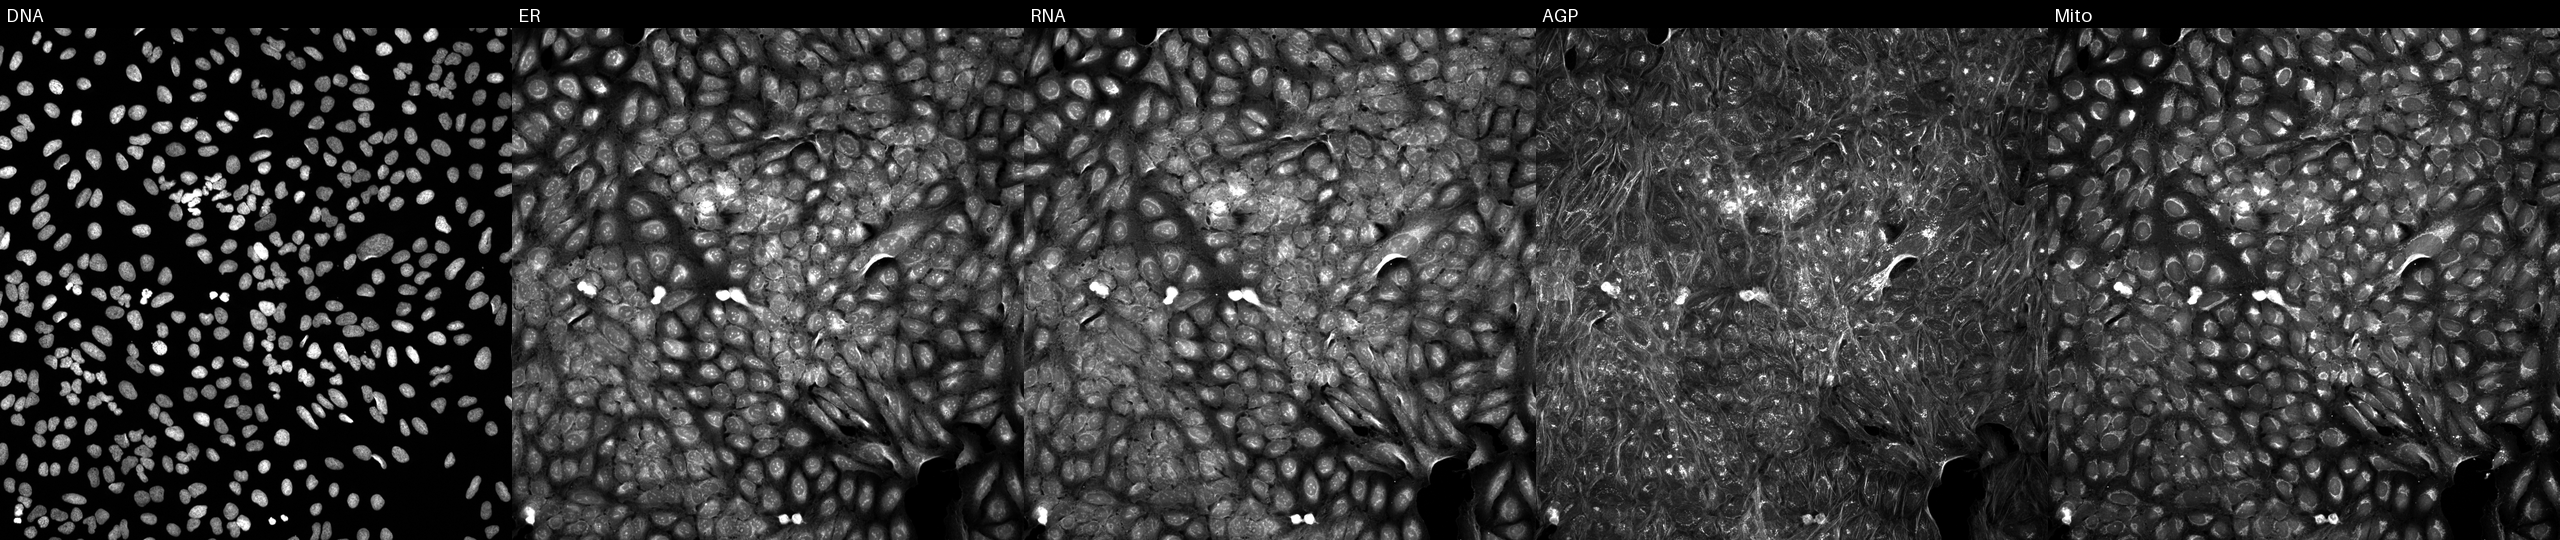
Five-channel Cell Painting image of U2OS cells perturbed with a small-molecule compound (InChIKey YHSCCQVYIQDTCC-UHFFFAOYSA-N). Channels (left→right): Hoechst 33342, concanavalin A, SYTO 14, phalloidin and WGA, MitoTracker. Source 5, plate APTJUM105, well H18.